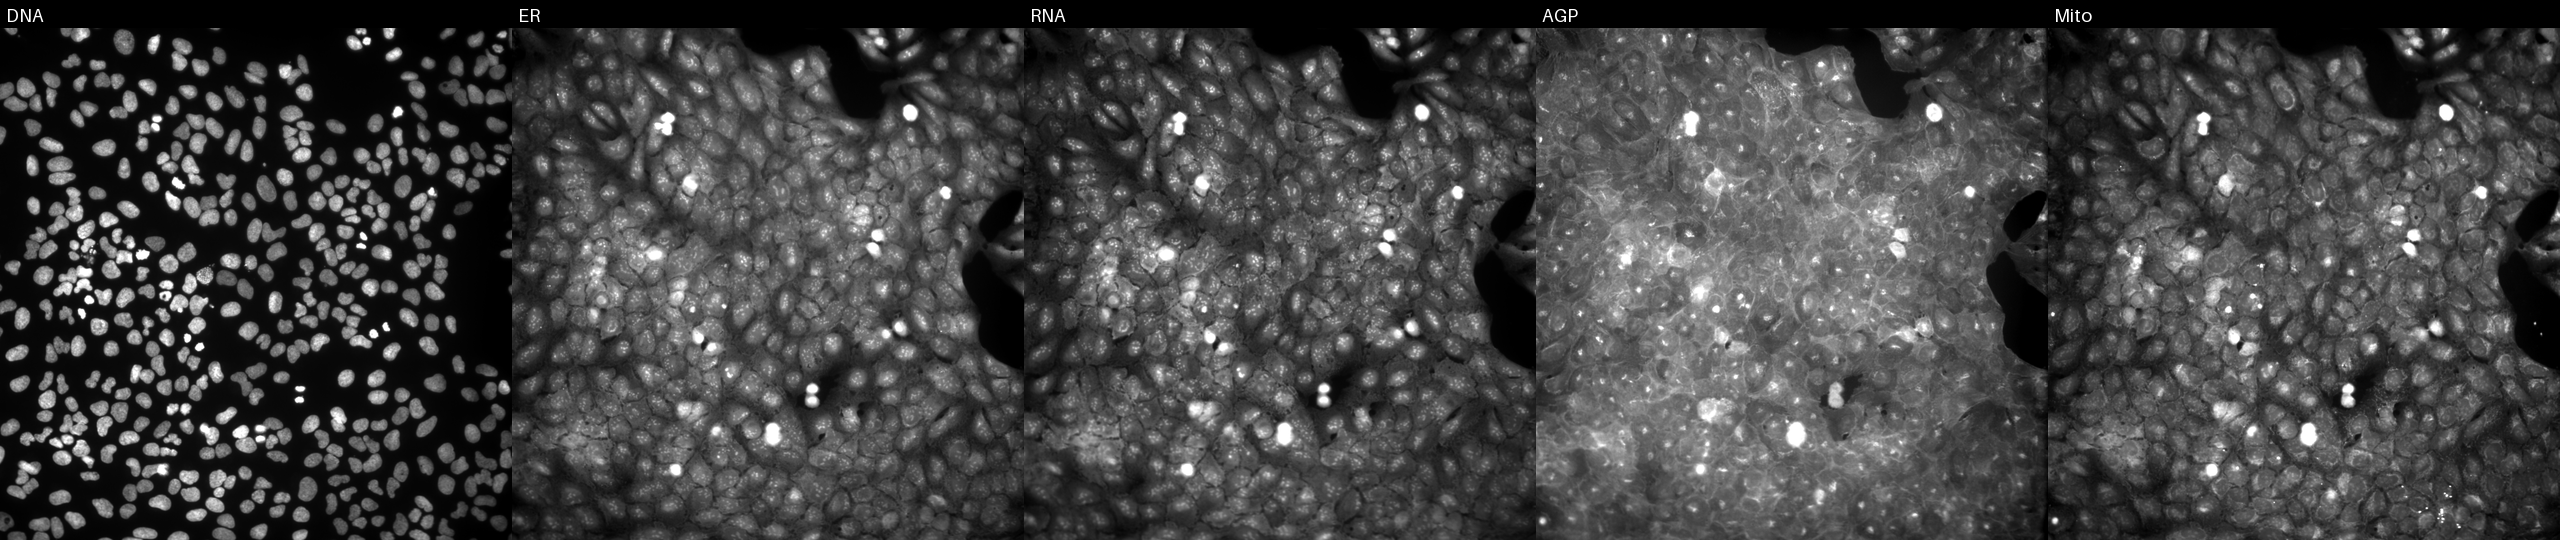
This image strip shows the five Cell Painting channels for a single field of U2OS cells treated with a small-molecule compound (InChIKey XWHQTQYOMADXSL-UHFFFAOYSA-N). Channels (left→right): DNA, ER, RNA, AGP, and Mito.